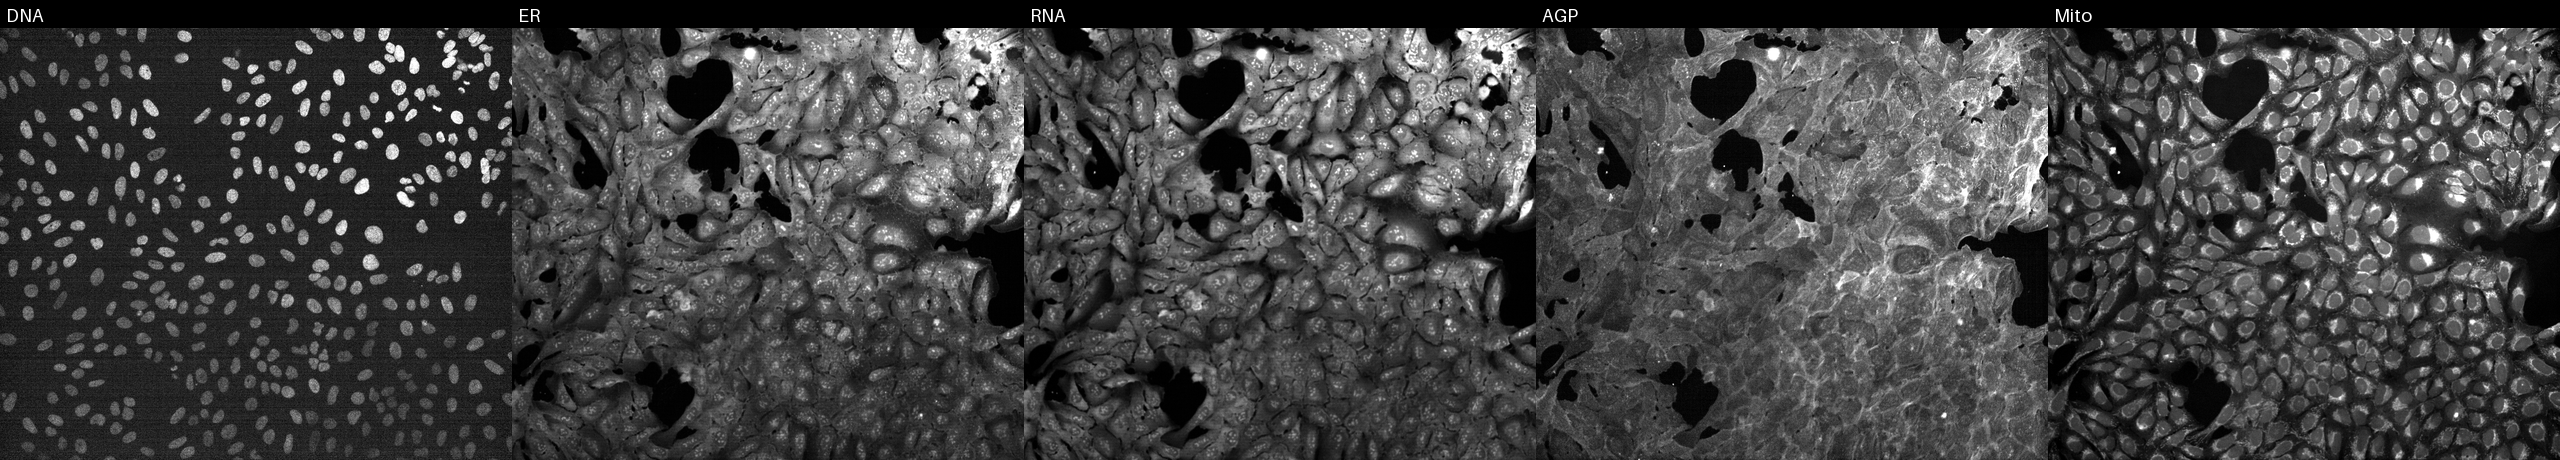
High-content fluorescence microscopy (Cell Painting). Cell line: U2OS. Perturbation: exposed to a small-molecule compound (InChIKey XEYBRNLFEZDVAW-UHFFFAOYSA-N). Channels (left→right): Hoechst 33342, concanavalin A, SYTO 14, phalloidin and WGA, MitoTracker. Source 7, plate CP3-SC1-25, well A14.